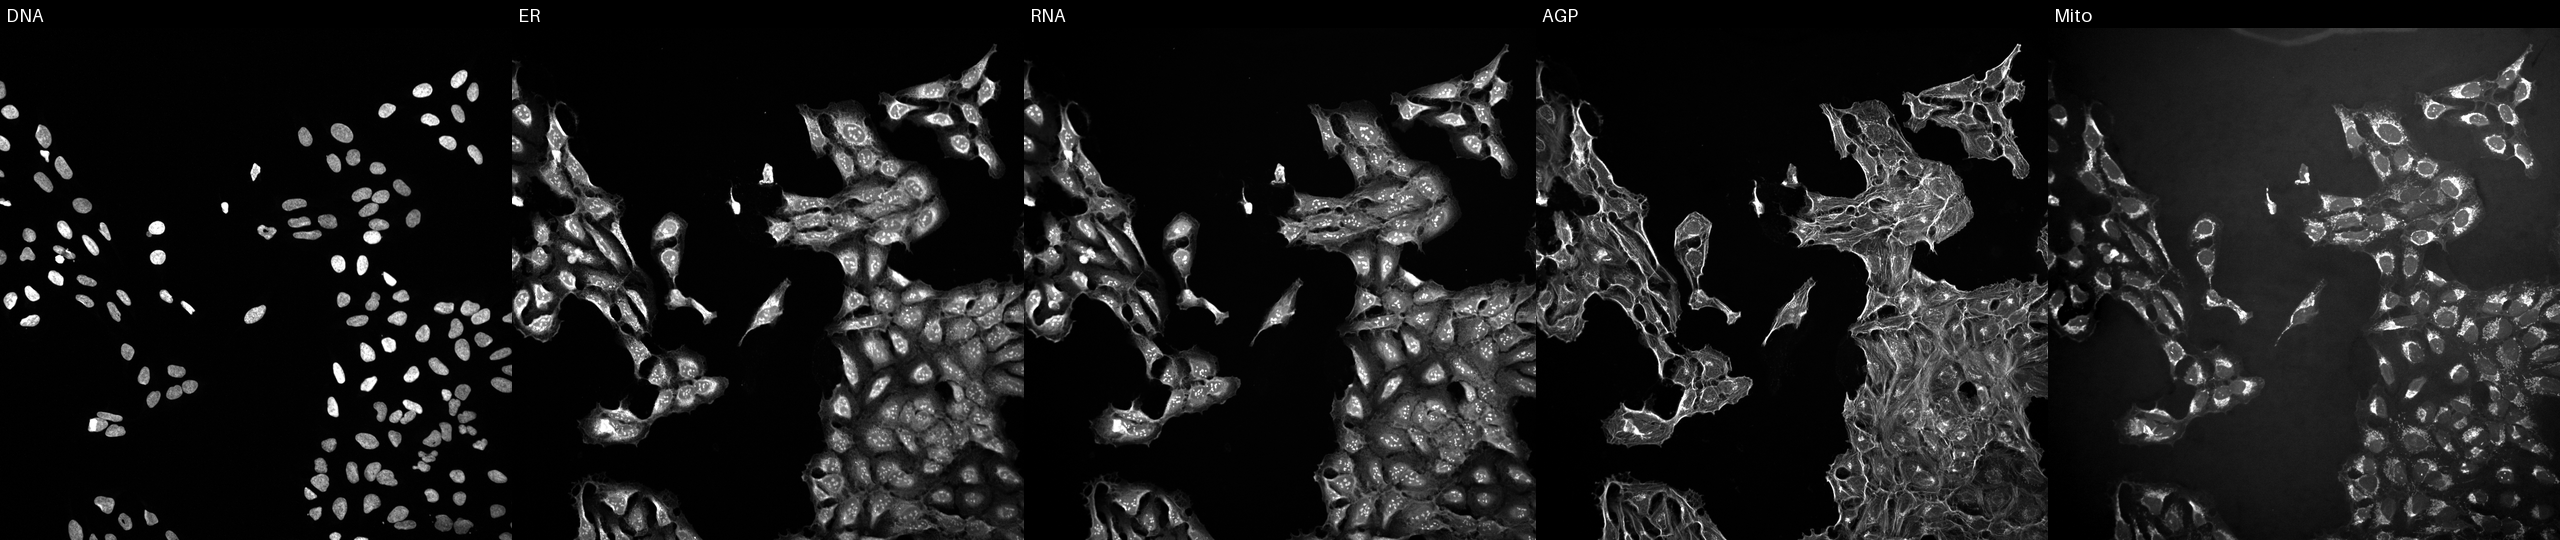
High-content fluorescence microscopy (Cell Painting). Cell line: U2OS. Perturbation: treated with DMSO vehicle only (negative control). Channels (left→right): DNA, ER, RNA, AGP, and Mito.